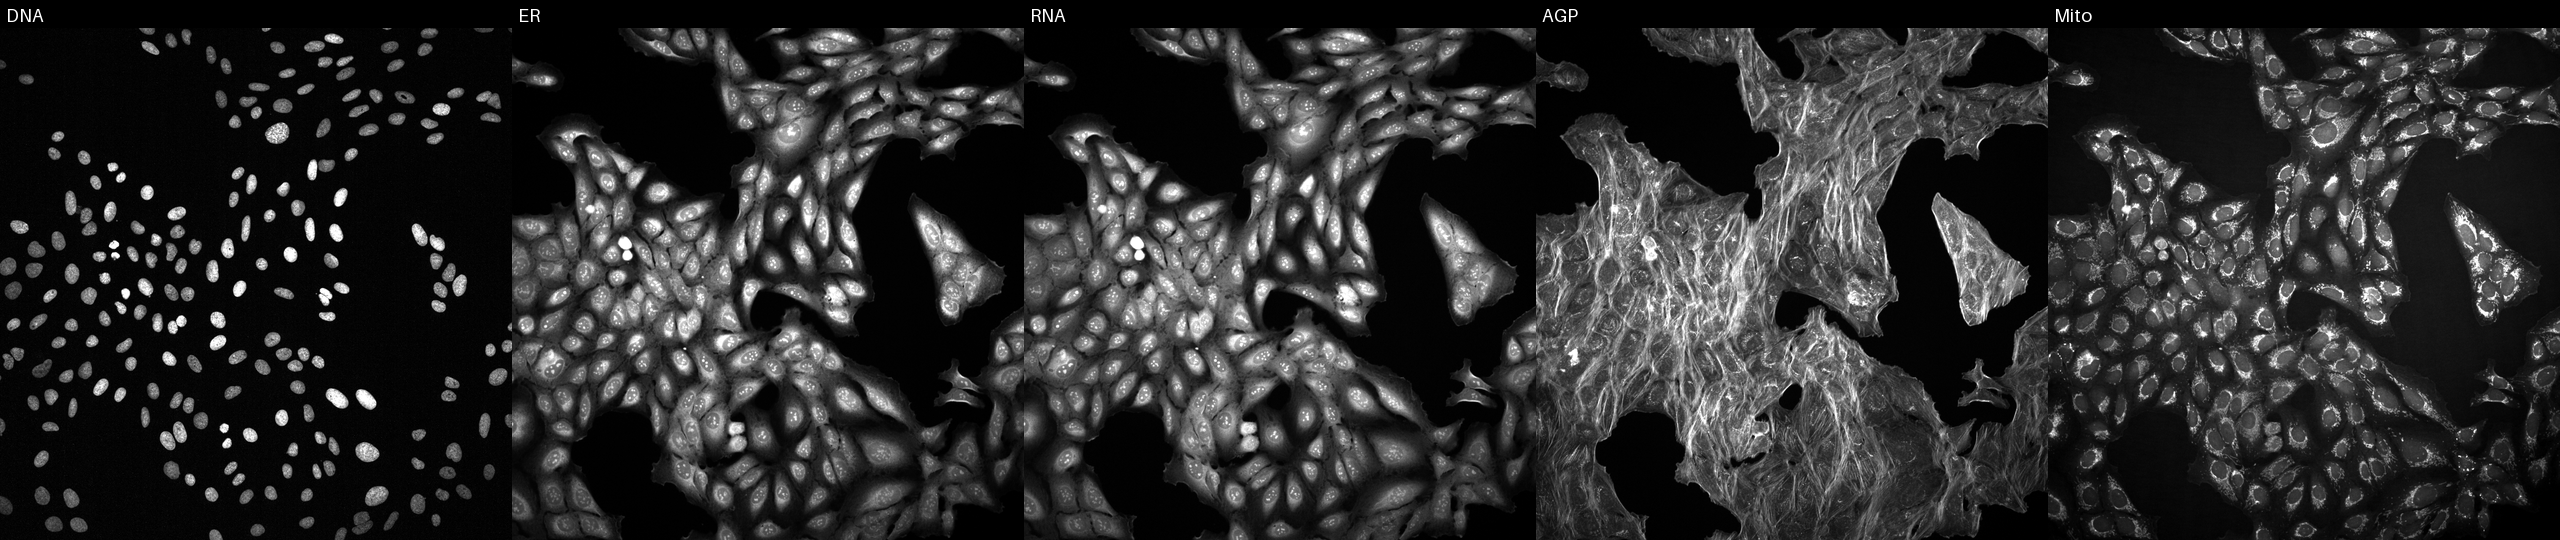
This image strip shows the five Cell Painting channels for a single field of U2OS cells treated with a small-molecule compound (InChIKey XIVOLEKHEMYRBO-UHFFFAOYSA-N). From left to right: DNA, ER, RNA, AGP, and Mito.